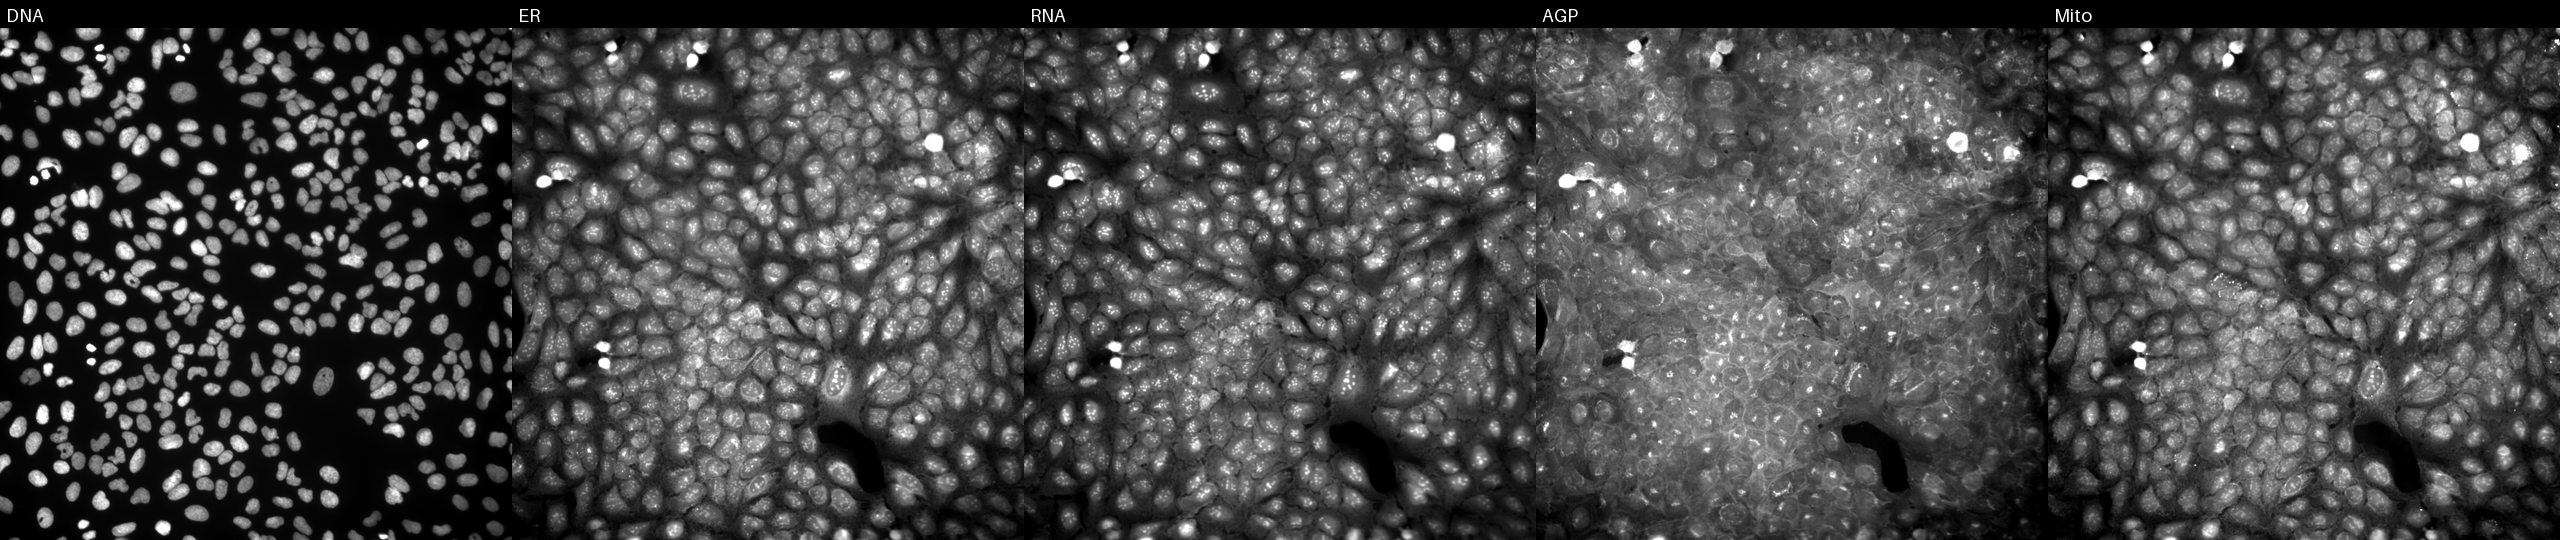
JUMP Cell Painting — COMPOUND plate. U2OS cells exposed to a small-molecule compound [SMILES: Cc1ccccc1C(=O)Nn1cnc2ccccc2c1=O] (JUMP id JCP2022_030408). The five panels, left to right, show DNA, ER, RNA, AGP, and Mito. Source 9, plate GR00003382, well U34.